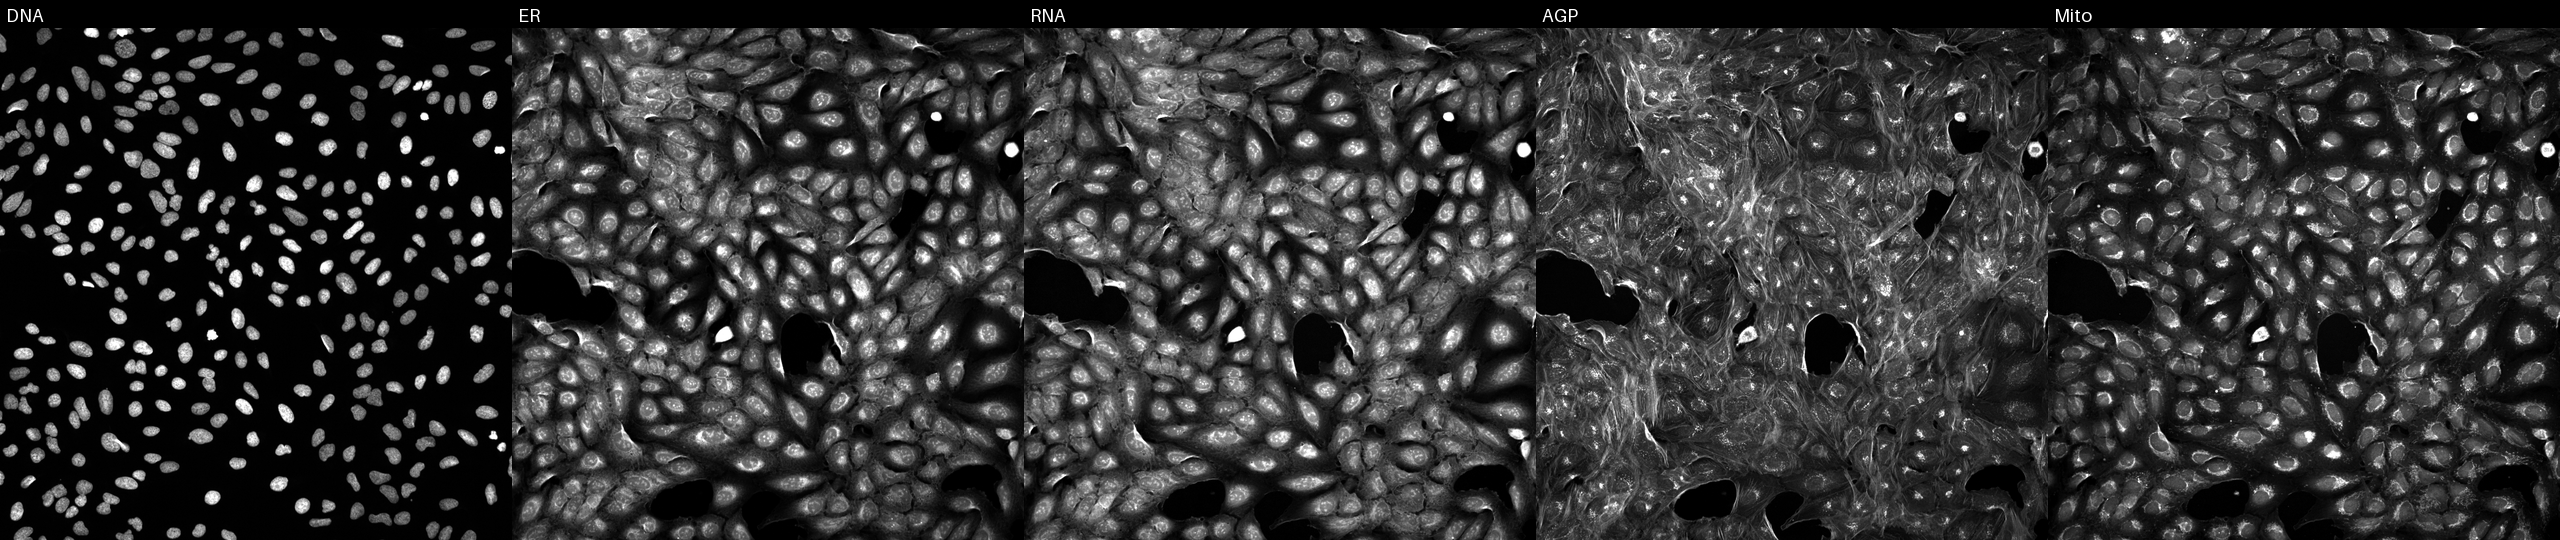
Five-channel Cell Painting image of U2OS cells treated with a small-molecule compound (InChIKey AGNWVEJTZJIJIM-UHFFFAOYSA-N). From left to right: DNA (nuclei); ER (endoplasmic reticulum); RNA (nucleoli and cytoplasmic RNA); AGP (actin cytoskeleton, Golgi, and plasma membrane); Mito (mitochondria). Source 5, plate ACPJUM032, well N14.